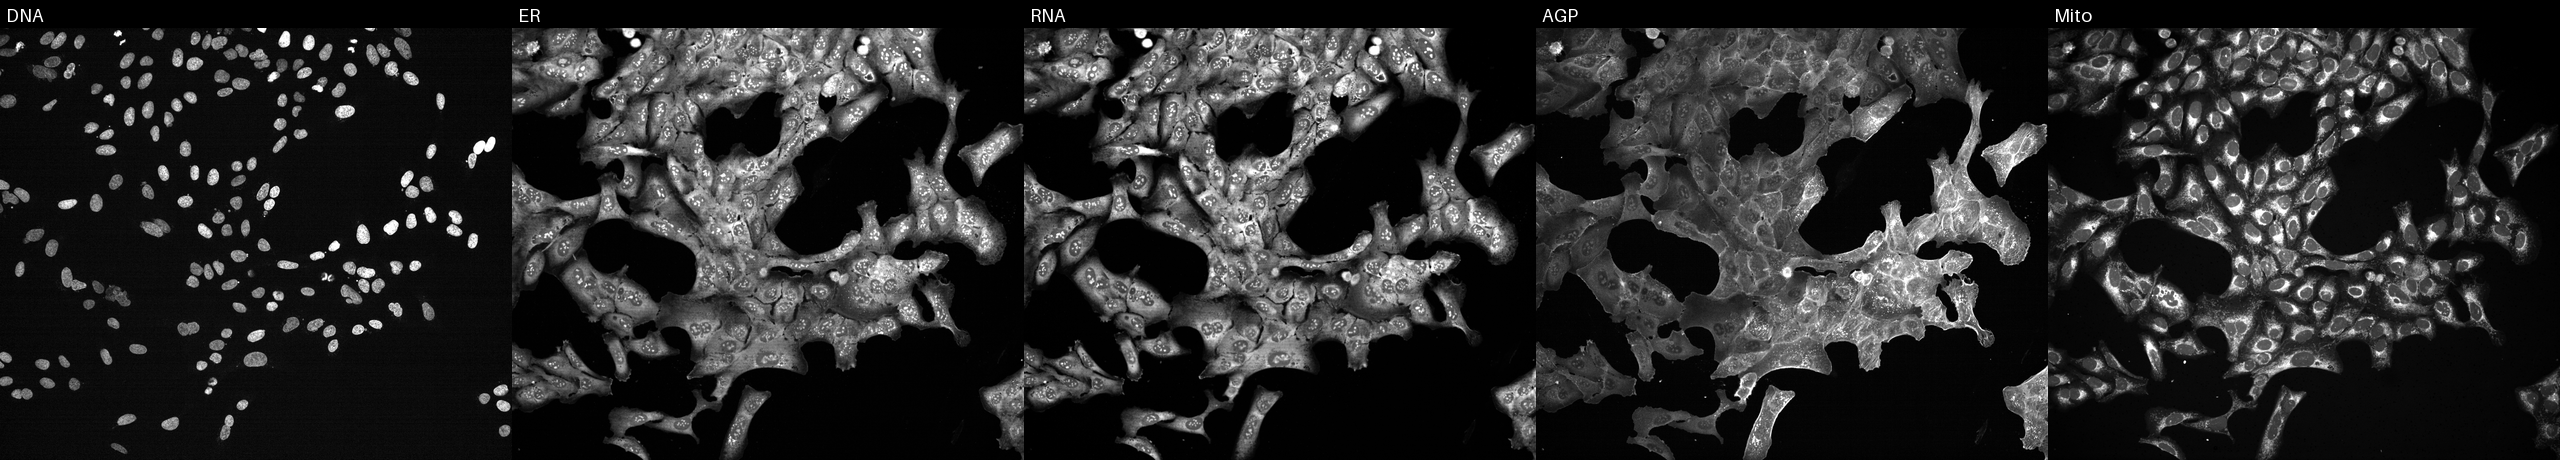
From left to right: DNA, ER, RNA, AGP, and Mito. U2OS osteosarcoma cells CRISPR-edited to disrupt PRSS3 (JUMP id JCP2022_805583). Cell Painting assay, JUMP-CP dataset. Source 13, plate CP-CC9-R6-19, well A17.